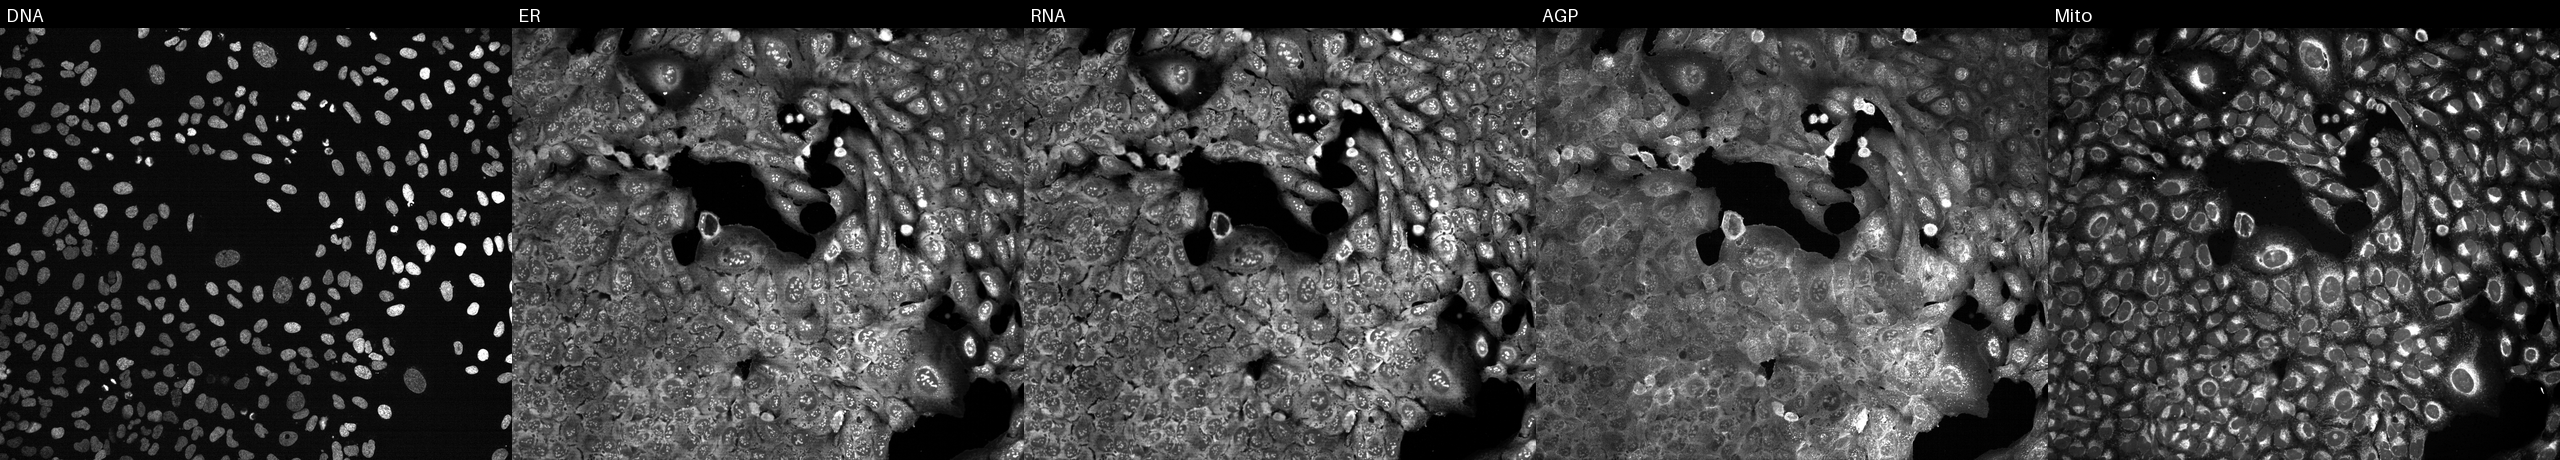
JUMP Cell Painting — CRISPR plate. U2OS cells following CRISPR knockout of NRP2. Channels (left→right): DNA, ER, RNA, AGP, and Mito.